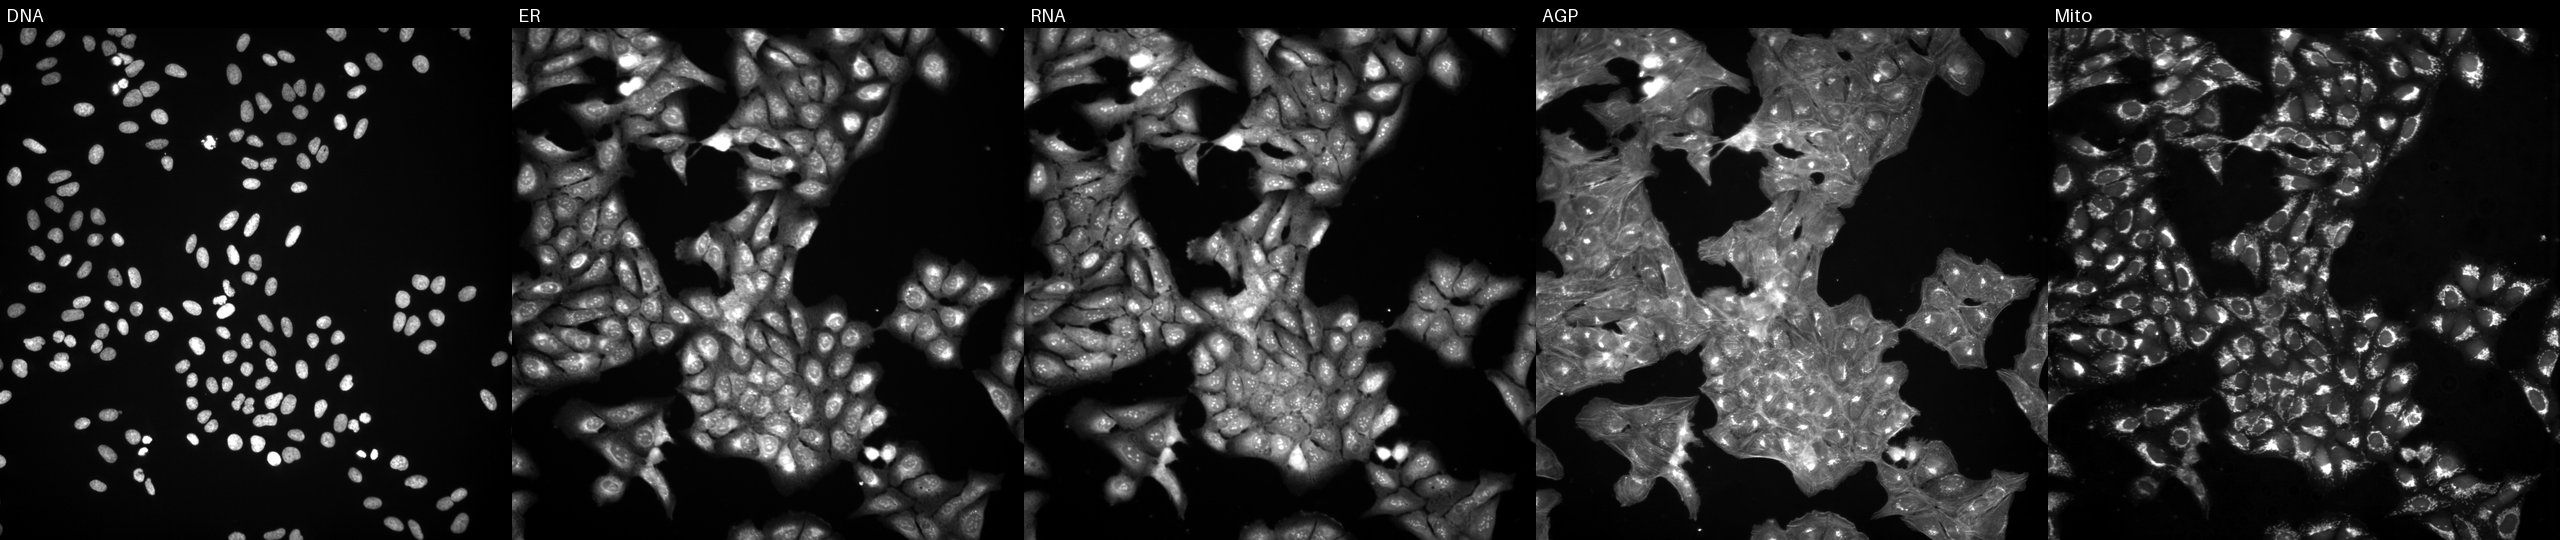
High-content fluorescence microscopy (Cell Painting). Cell line: U2OS. Perturbation: treated with a small-molecule compound (InChIKey GYGNEJNCOFYPLV-UHFFFAOYSA-N) (JUMP id JCP2022_028515). The five panels, left to right, show Hoechst 33342, concanavalin A, SYTO 14, phalloidin and WGA, MitoTracker. Source 3, plate BR5867b3, well D07.